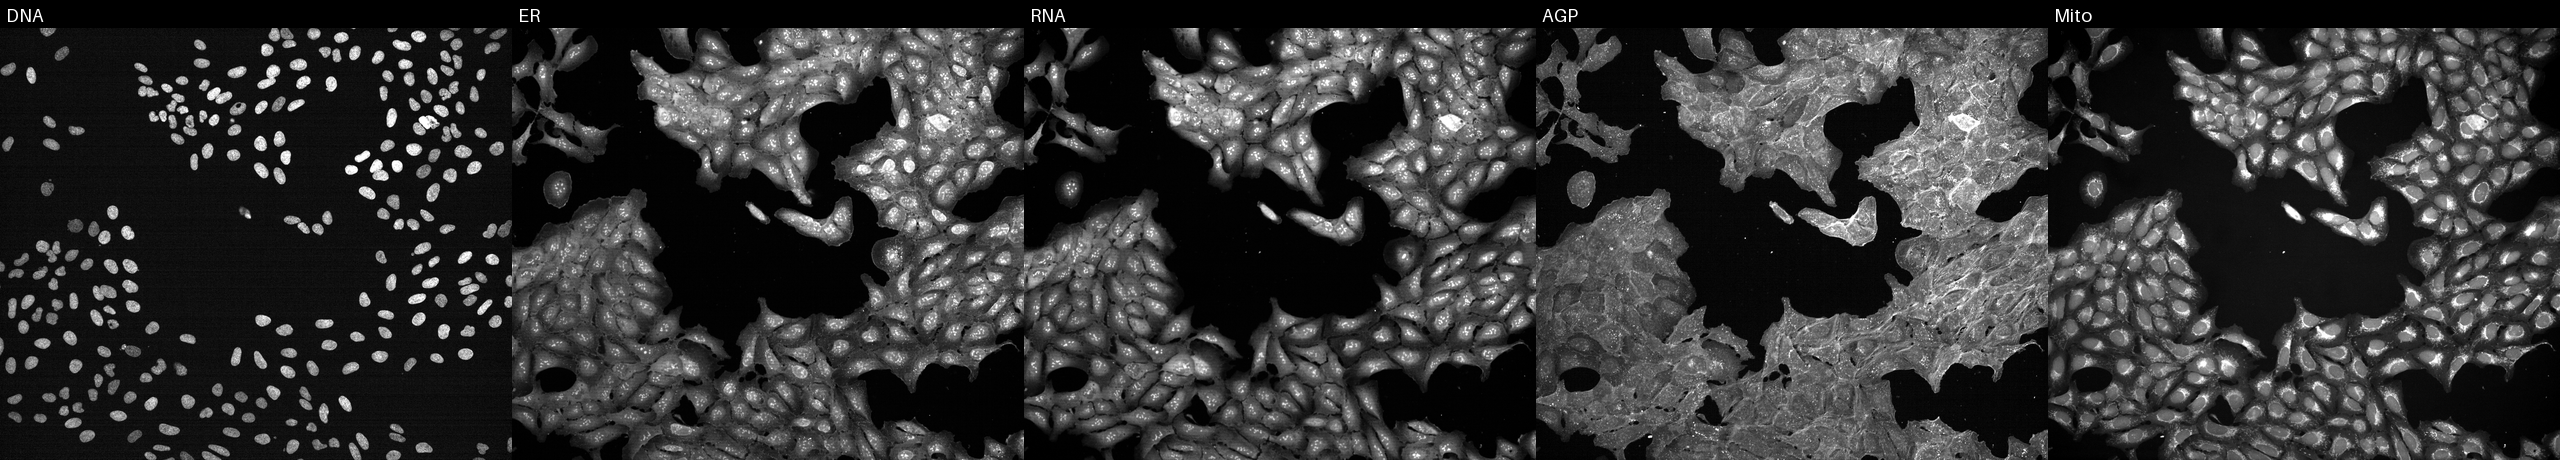
Channels (left→right): DNA (nuclei); ER (endoplasmic reticulum); RNA (nucleoli and cytoplasmic RNA); AGP (actin cytoskeleton, Golgi, and plasma membrane); Mito (mitochondria). U2OS osteosarcoma cells exposed to DMSO alone as a negative control (JUMP id JCP2022_033924). Cell Painting assay, JUMP-CP dataset. Source 7, plate CP2-SC1-25, well L13.